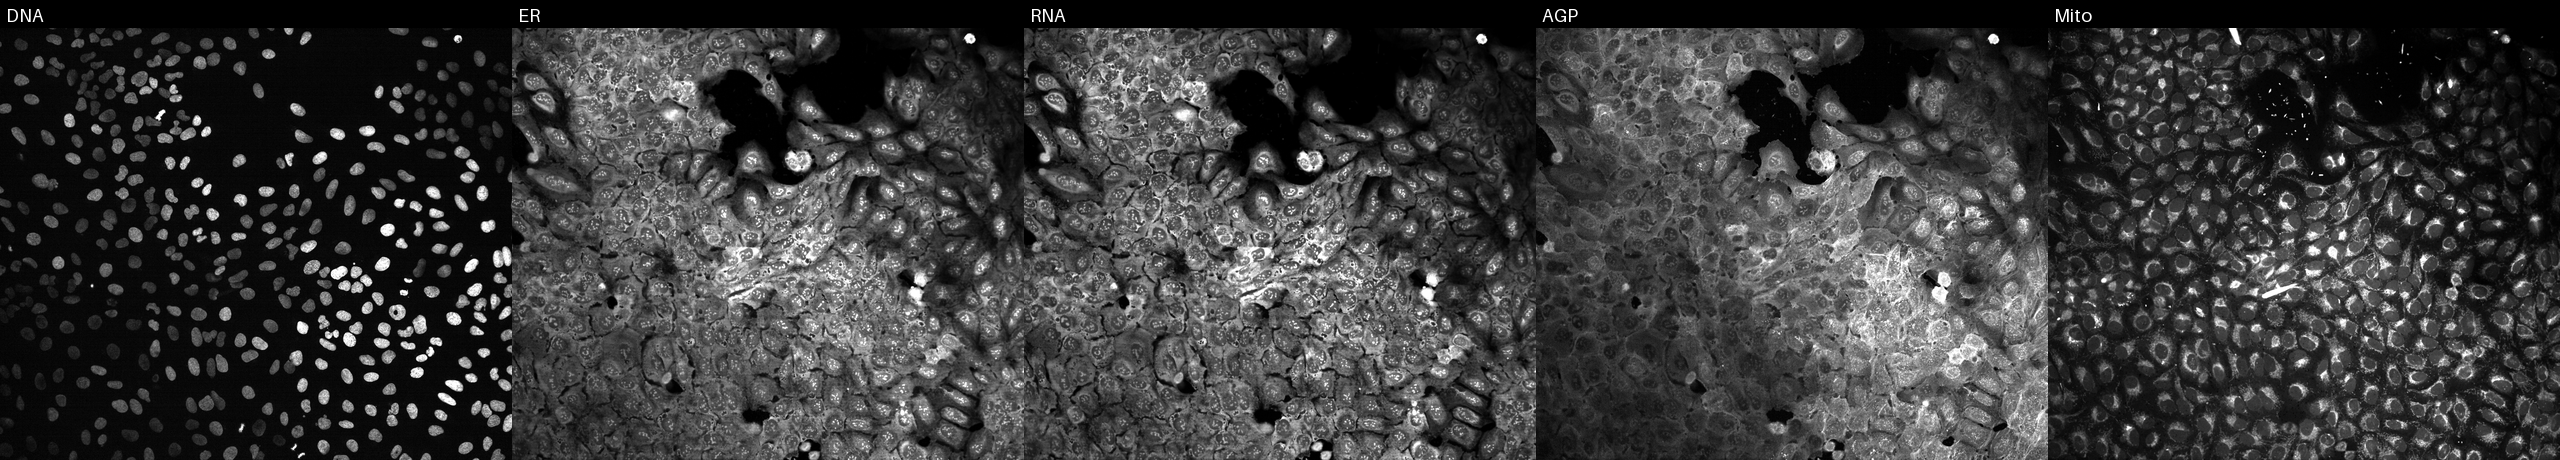
U2OS cells, Cell Painting assay, with a non-targeting CRISPR guide (negative control). Channels (left→right): DNA, ER, RNA, AGP, and Mito. Each panel is percentile-stretched 16-bit fluorescence.